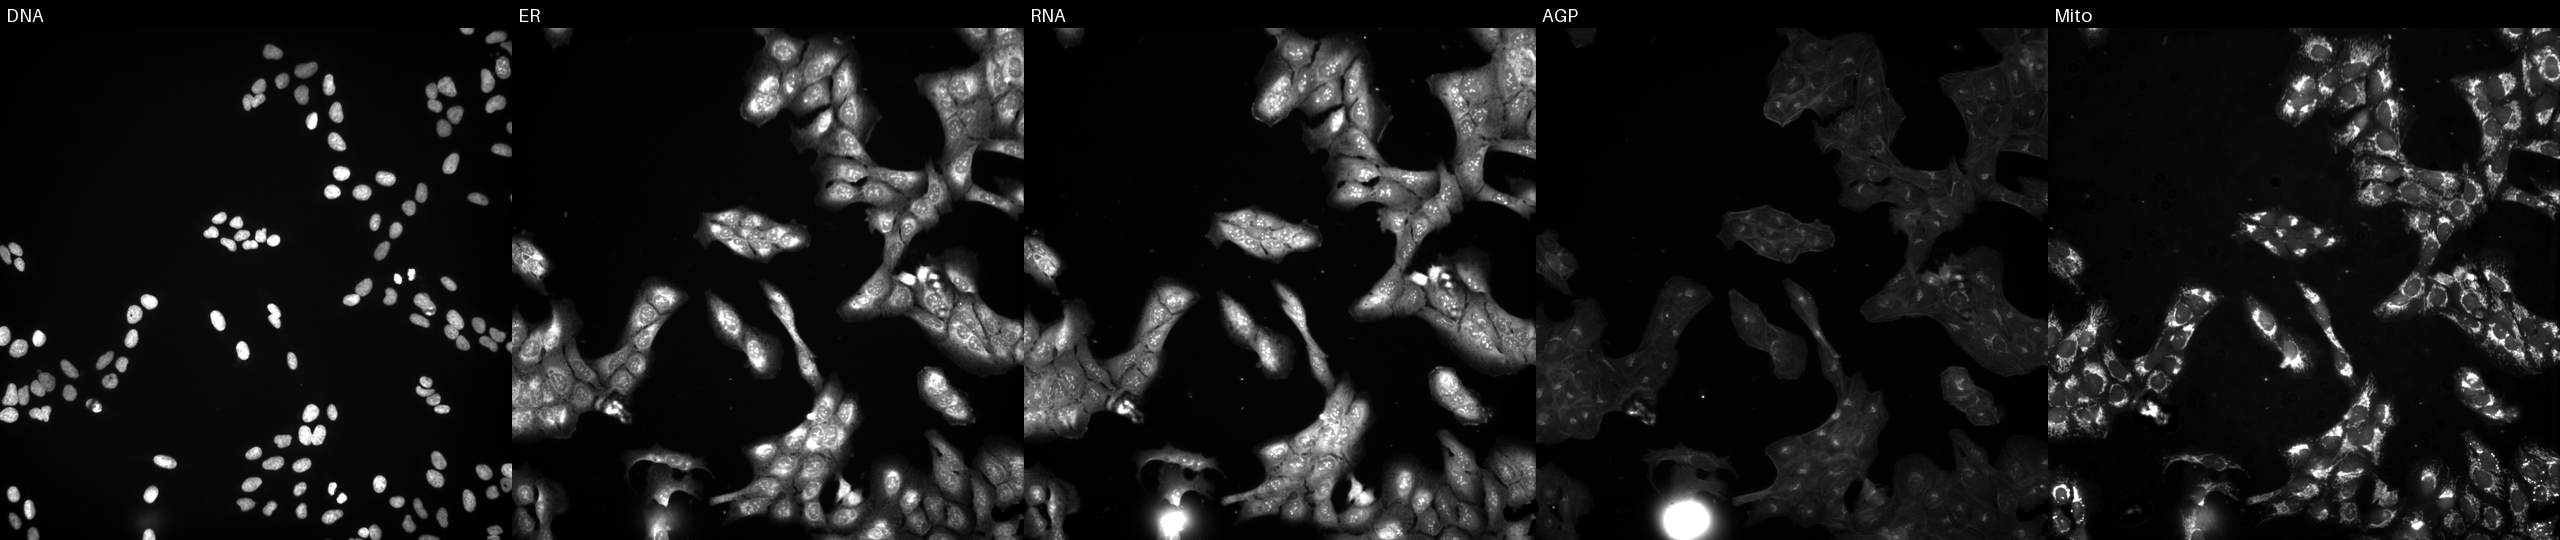
JUMP Cell Painting — COMPOUND plate. U2OS cells treated with a small-molecule compound (InChIKey WQYVSCOZKKSBGE-UHFFFAOYSA-N) (JUMP id JCP2022_100601). Channels (left→right): DNA (nuclei); ER (endoplasmic reticulum); RNA (nucleoli and cytoplasmic RNA); AGP (actin cytoskeleton, Golgi, and plasma membrane); Mito (mitochondria).